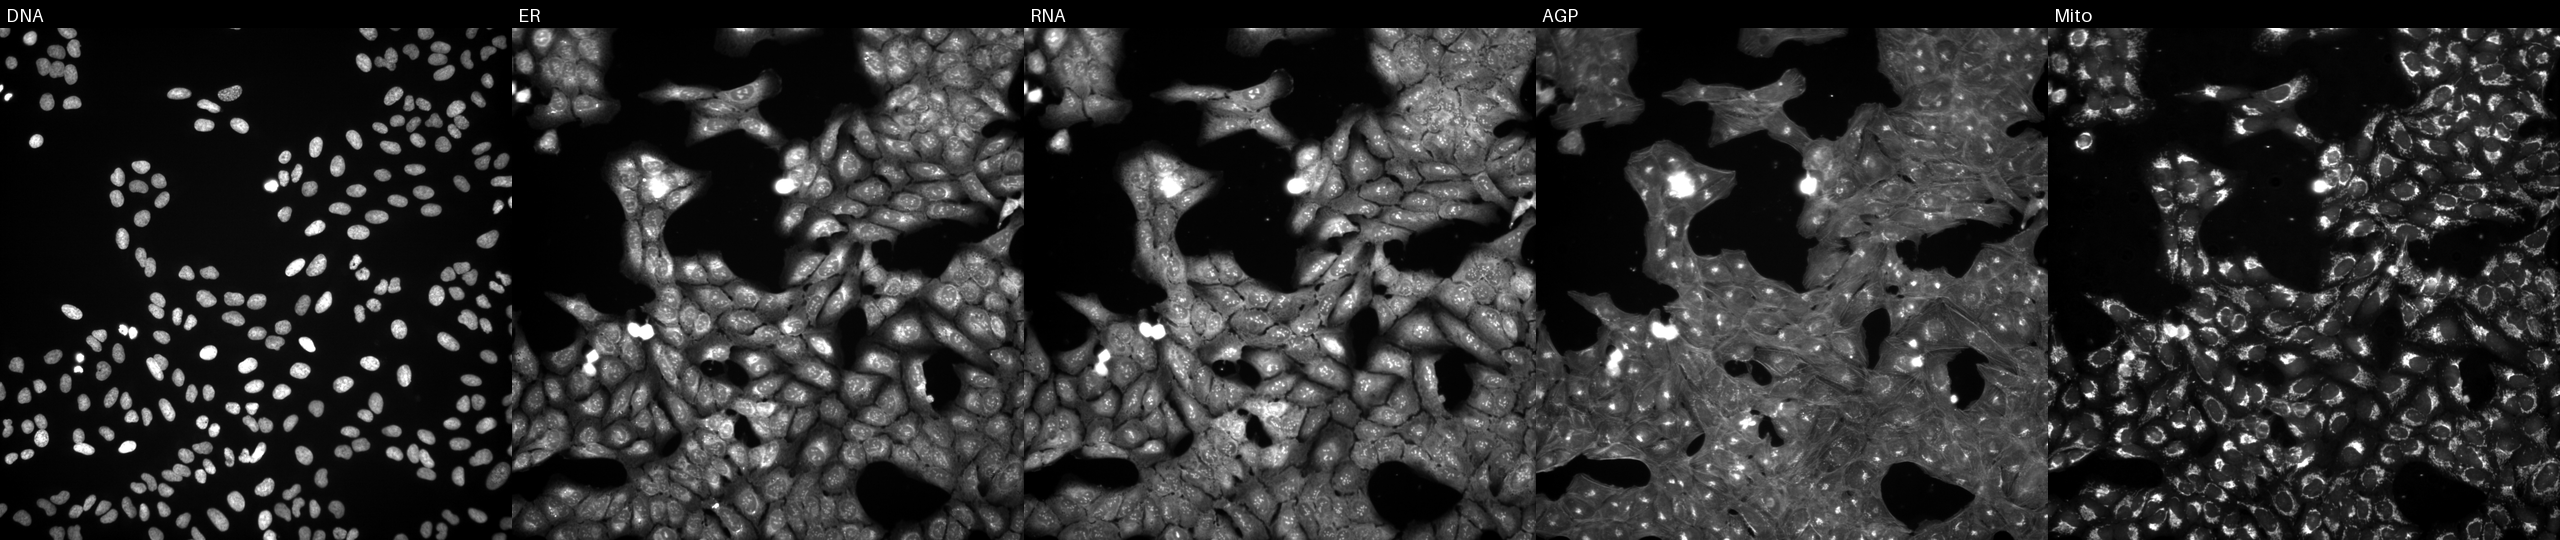
JUMP Cell Painting — TARGET2 plate. U2OS cells exposed to a small-molecule compound (InChIKey PFHDWRIVDDIFRP-UHFFFAOYSA-N) [SMILES: CCC(CC)n1ccc2c(C(=O)NCc3c(C)cc(C)[nH]c3=O)cc(C#N)cc21] (JUMP id JCP2022_068238). The five panels, left to right, show Hoechst 33342, concanavalin A, SYTO 14, phalloidin and WGA, MitoTracker.